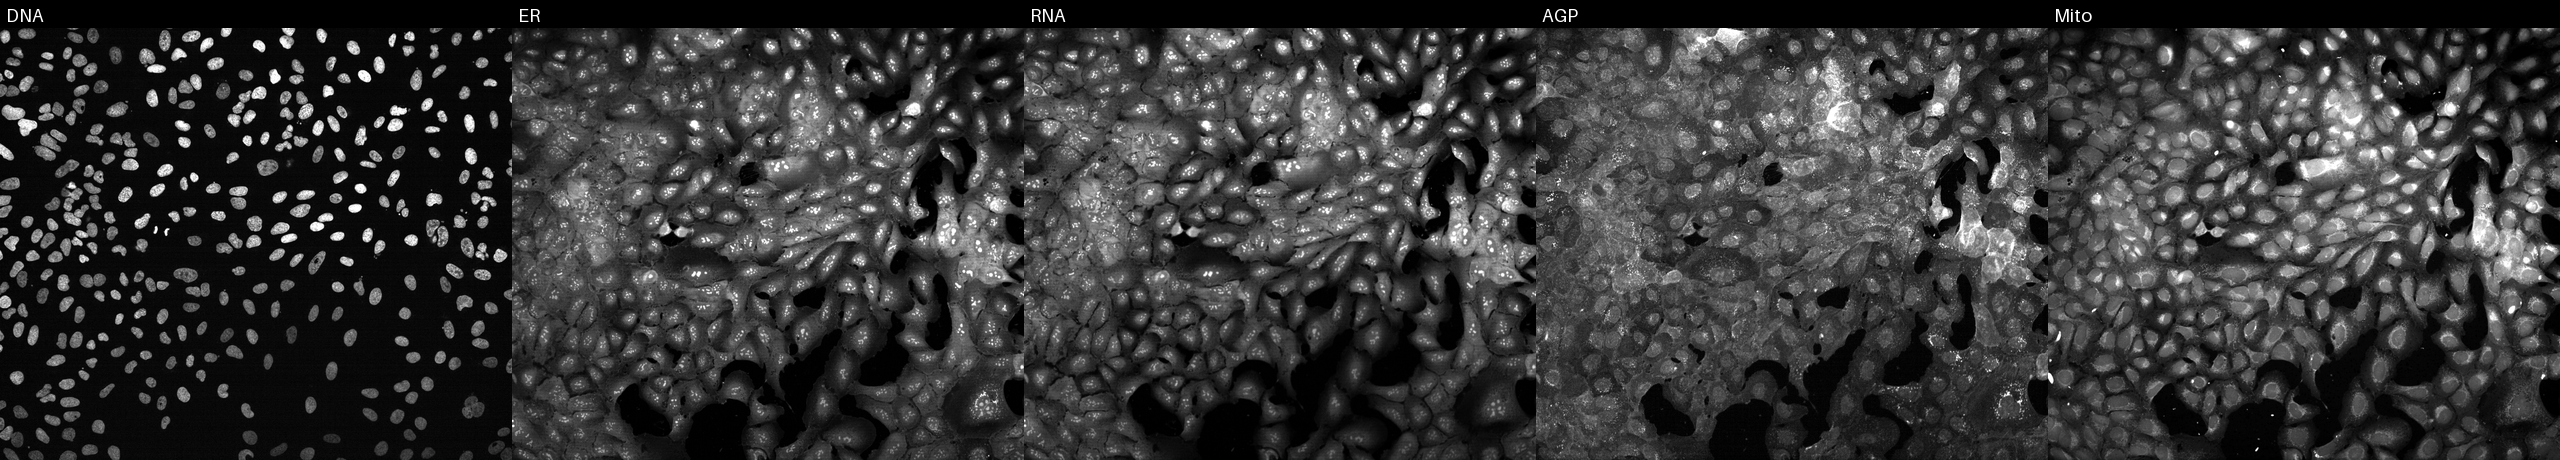
Panels show, left to right, DNA (nuclei); ER (endoplasmic reticulum); RNA (nucleoli and cytoplasmic RNA); AGP (actin cytoskeleton, Golgi, and plasma membrane); Mito (mitochondria). U2OS osteosarcoma cells following CRISPR knockout of SMUG1 (JUMP id JCP2022_806652). Cell Painting assay, JUMP-CP dataset.